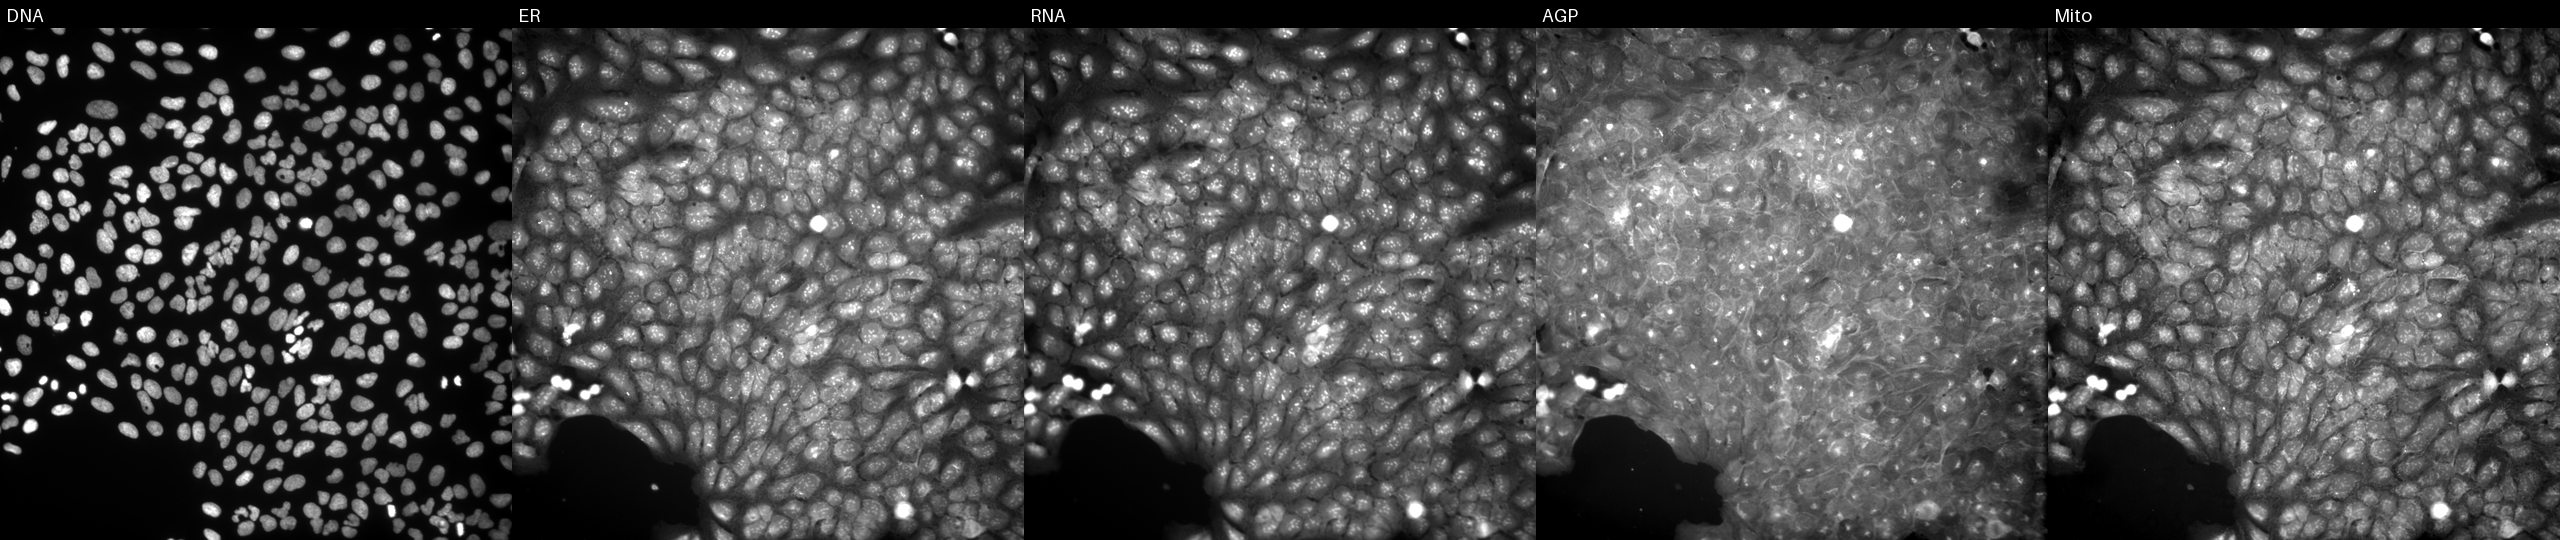
From left to right: Hoechst 33342, concanavalin A, SYTO 14, phalloidin and WGA, MitoTracker. U2OS osteosarcoma cells exposed to a small-molecule compound (InChIKey UIPMDPVIUGQLAX-UHFFFAOYSA-N). Cell Painting assay, JUMP-CP dataset. Source 9, plate GR00003382, well X22.